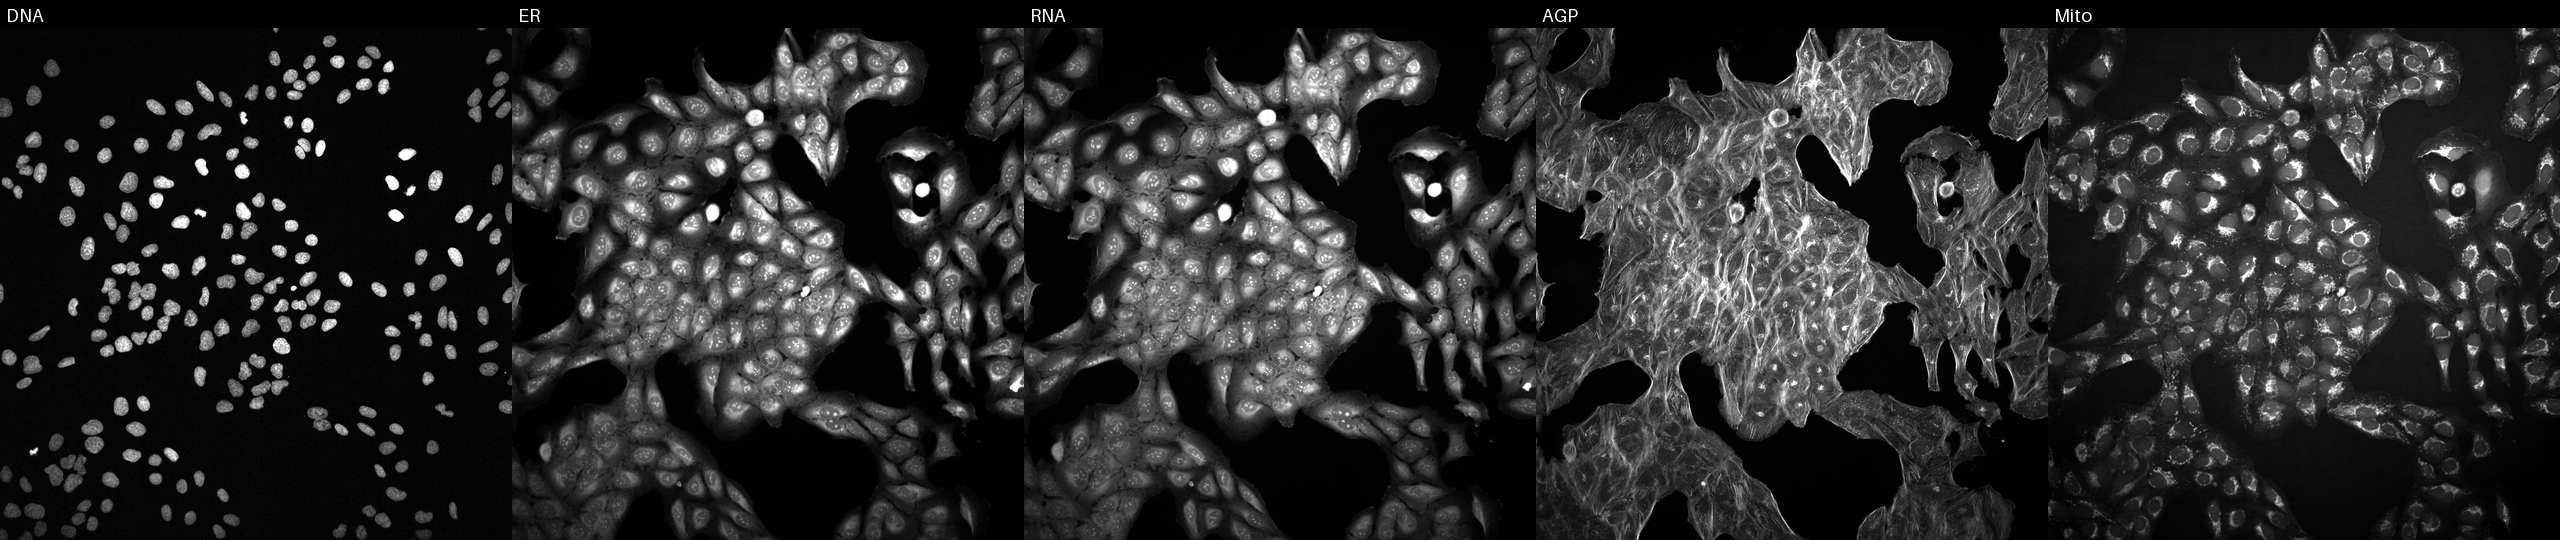
JUMP Cell Painting — COMPOUND plate. U2OS cells with an unidentified perturbation (not annotated in JUMP metadata). The five panels, left to right, show Hoechst 33342, concanavalin A, SYTO 14, phalloidin and WGA, MitoTracker.